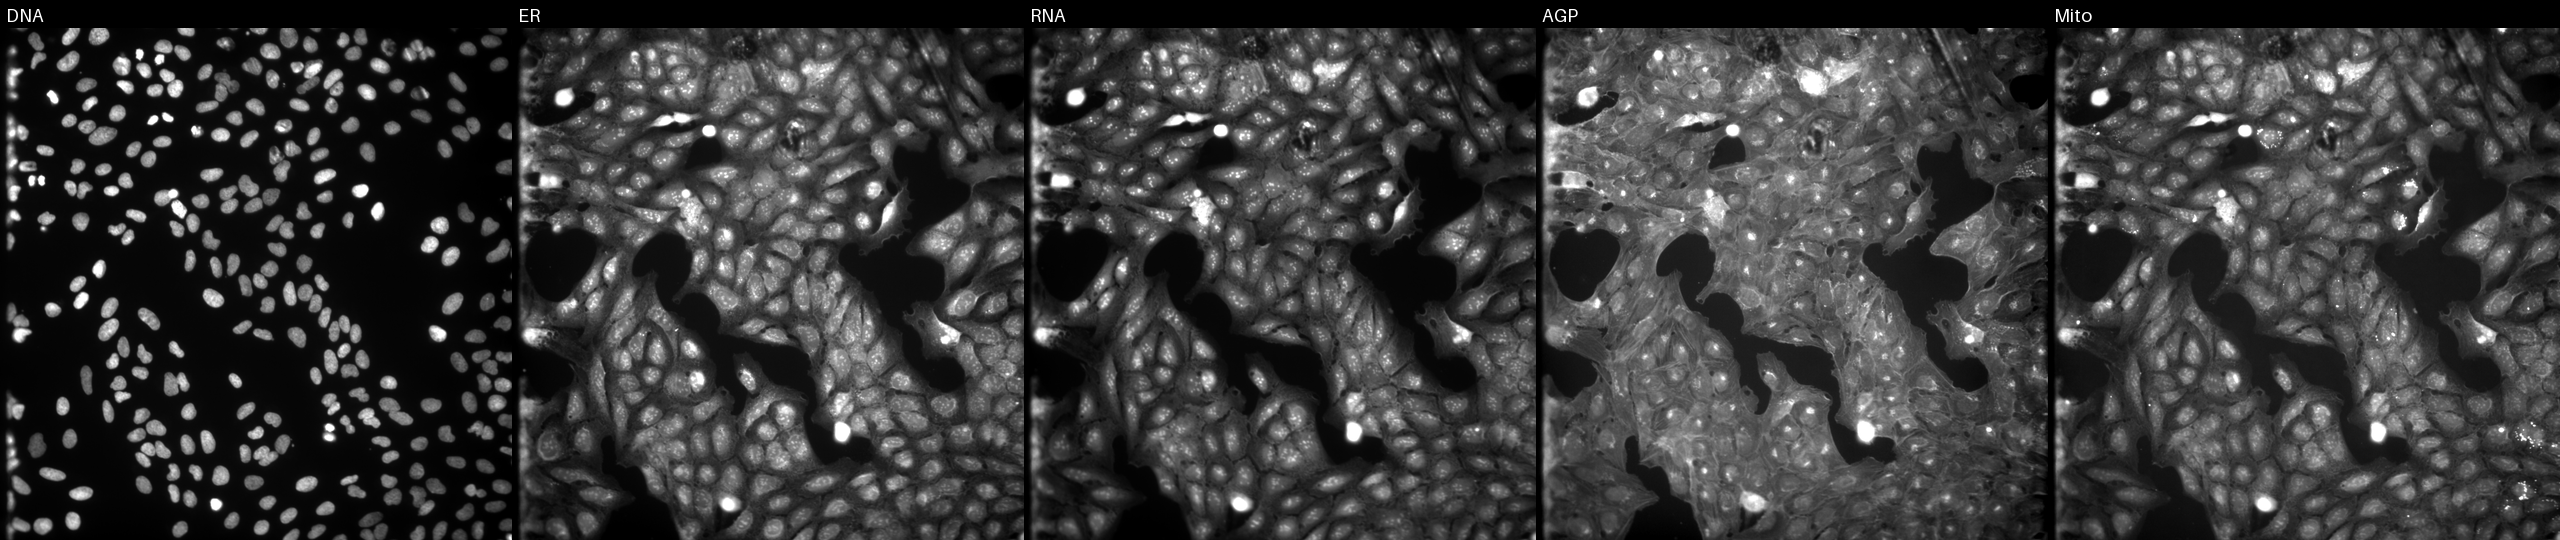
Five-channel Cell Painting image of U2OS cells exposed to the positive-control compound aloxistatin (JUMP id JCP2022_085227). Panels show, left to right, Hoechst 33342, concanavalin A, SYTO 14, phalloidin and WGA, MitoTracker.